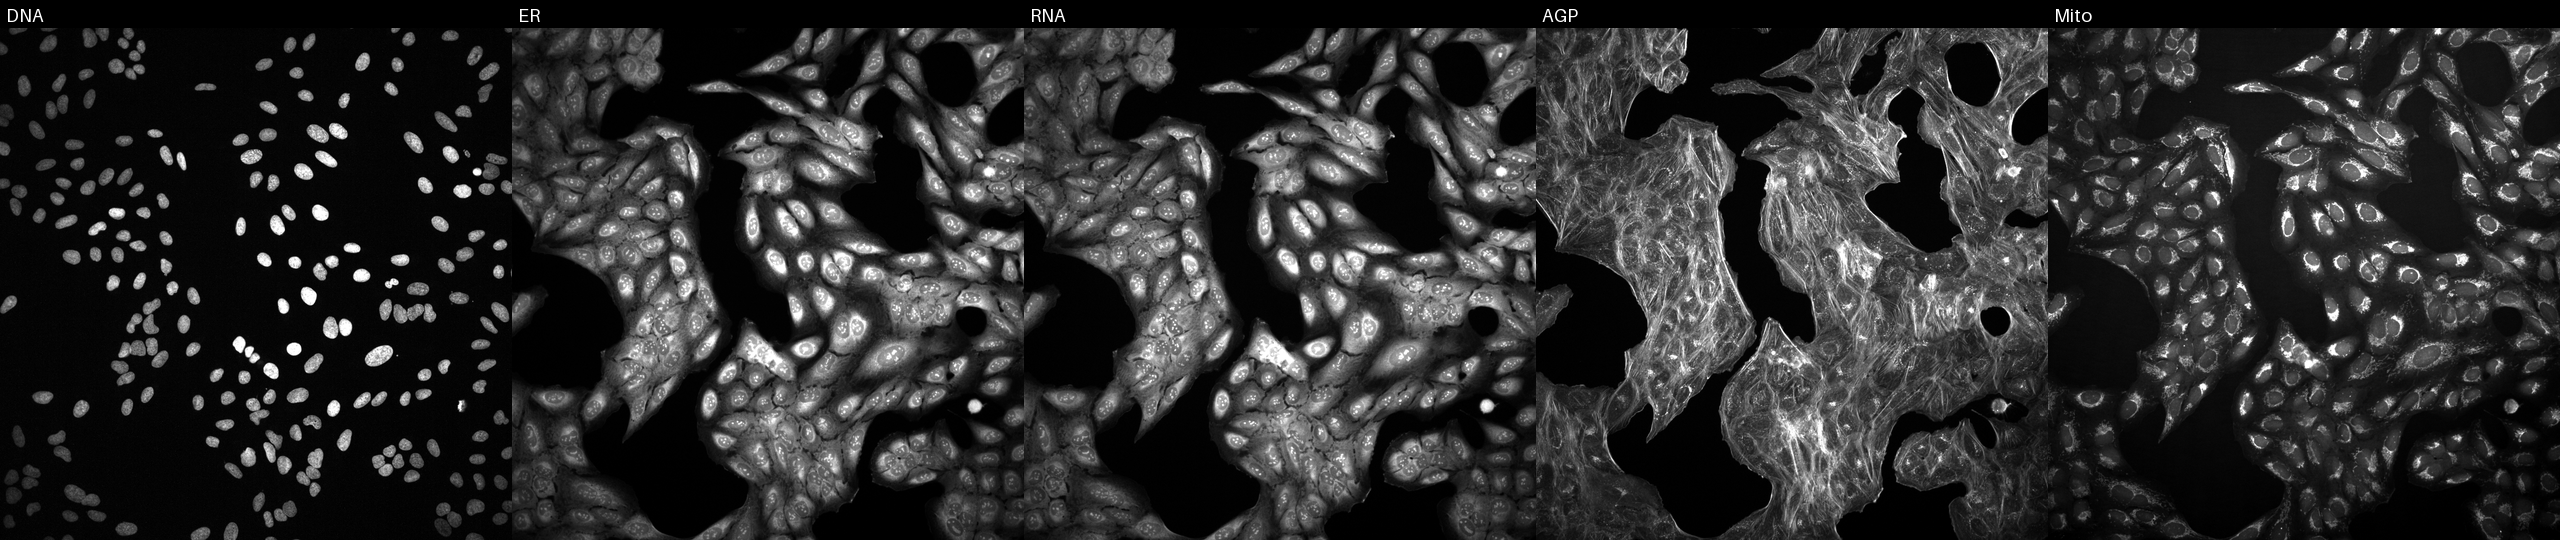
JUMP Cell Painting — TARGET2 plate. U2OS cells perturbed with a small-molecule compound [SMILES: CC(NC(=O)CCc1nc(=O)c2ccccc2[nH]1)c1ccccc1]. From left to right: DNA (nuclei); ER (endoplasmic reticulum); RNA (nucleoli and cytoplasmic RNA); AGP (actin cytoskeleton, Golgi, and plasma membrane); Mito (mitochondria).